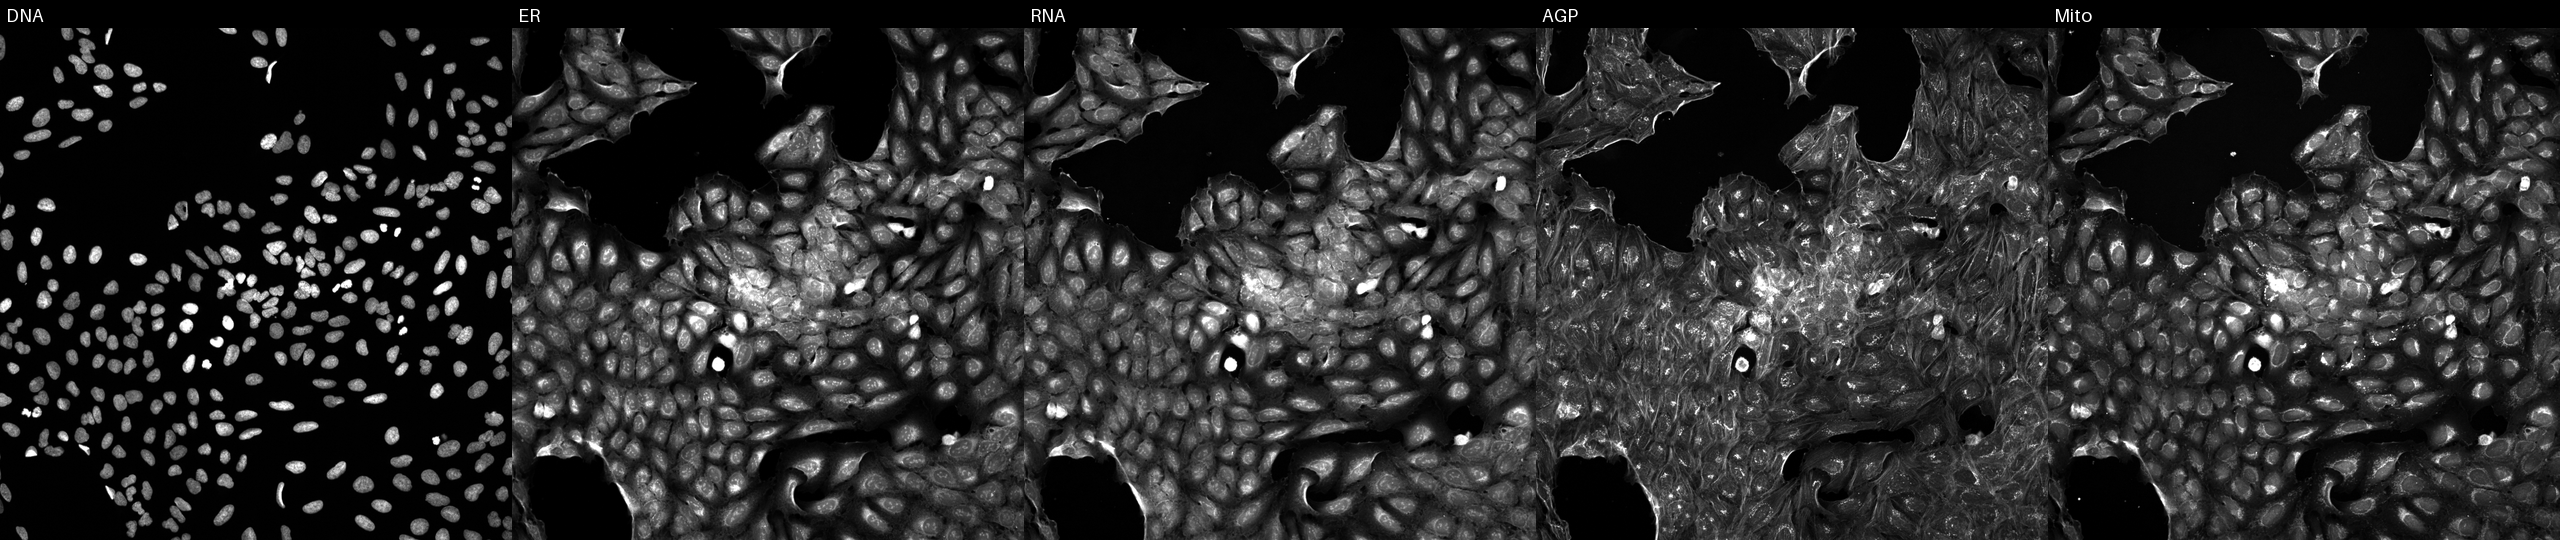
High-content fluorescence microscopy (Cell Painting). Cell line: U2OS. Perturbation: treated with a small-molecule compound. Panels show, left to right, DNA, ER, RNA, AGP, and Mito.